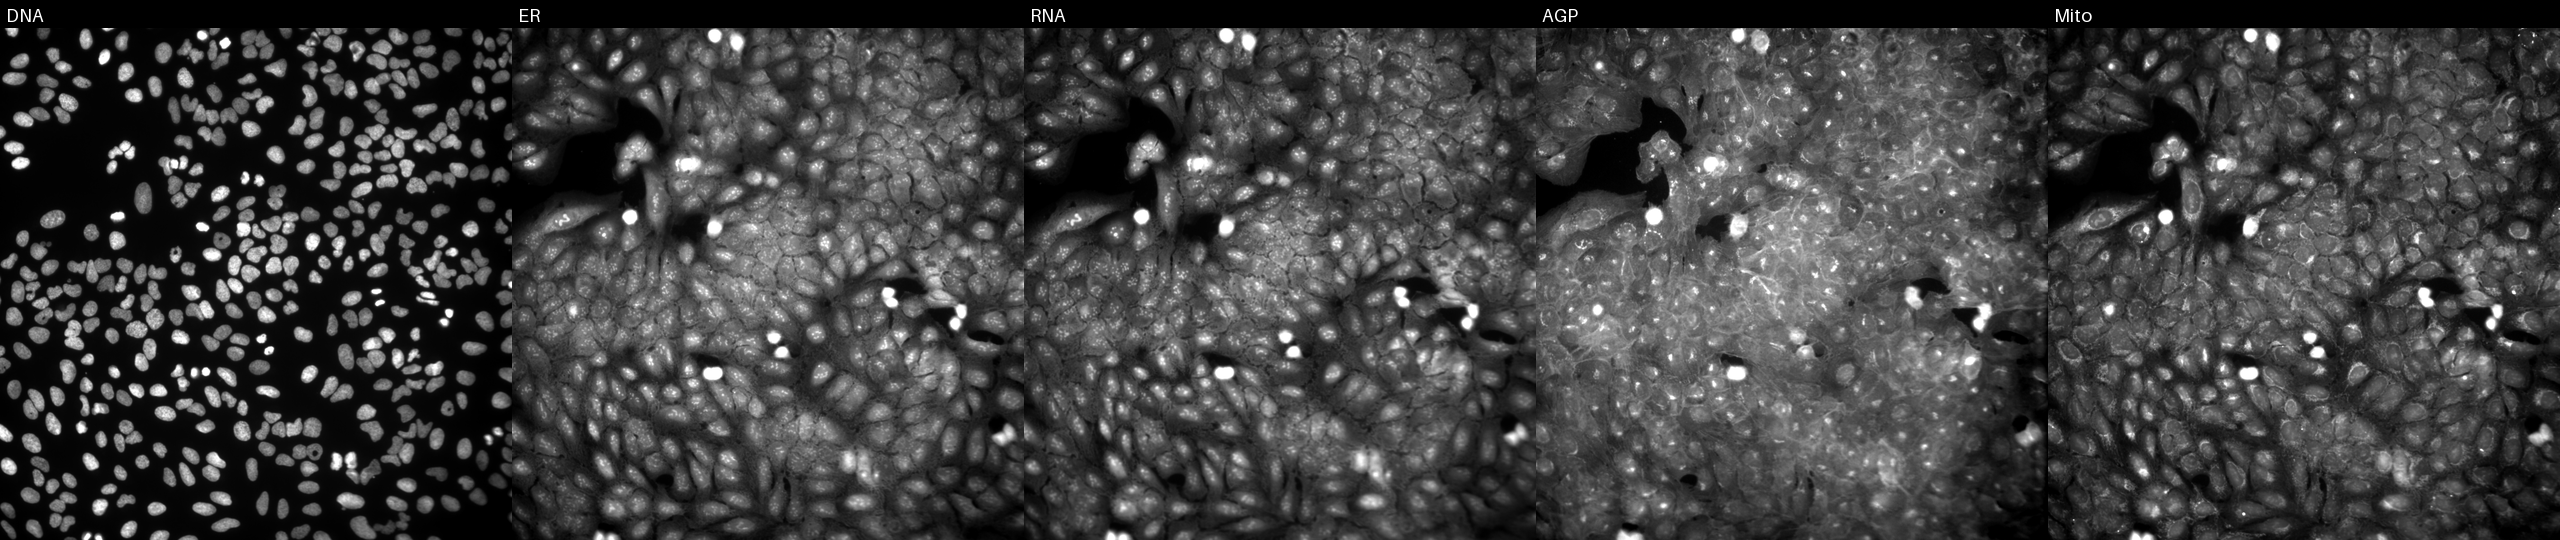
Channels (left→right): Hoechst 33342, concanavalin A, SYTO 14, phalloidin and WGA, MitoTracker. U2OS osteosarcoma cells perturbed with a small-molecule compound (InChIKey RFTTUNVCKCVADI-UHFFFAOYSA-N) [SMILES: CCn1cnc2sc(C(=O)Oc3ccc(Br)cc3)c(C)c2c1=O] (JUMP id JCP2022_078084). Cell Painting assay, JUMP-CP dataset.